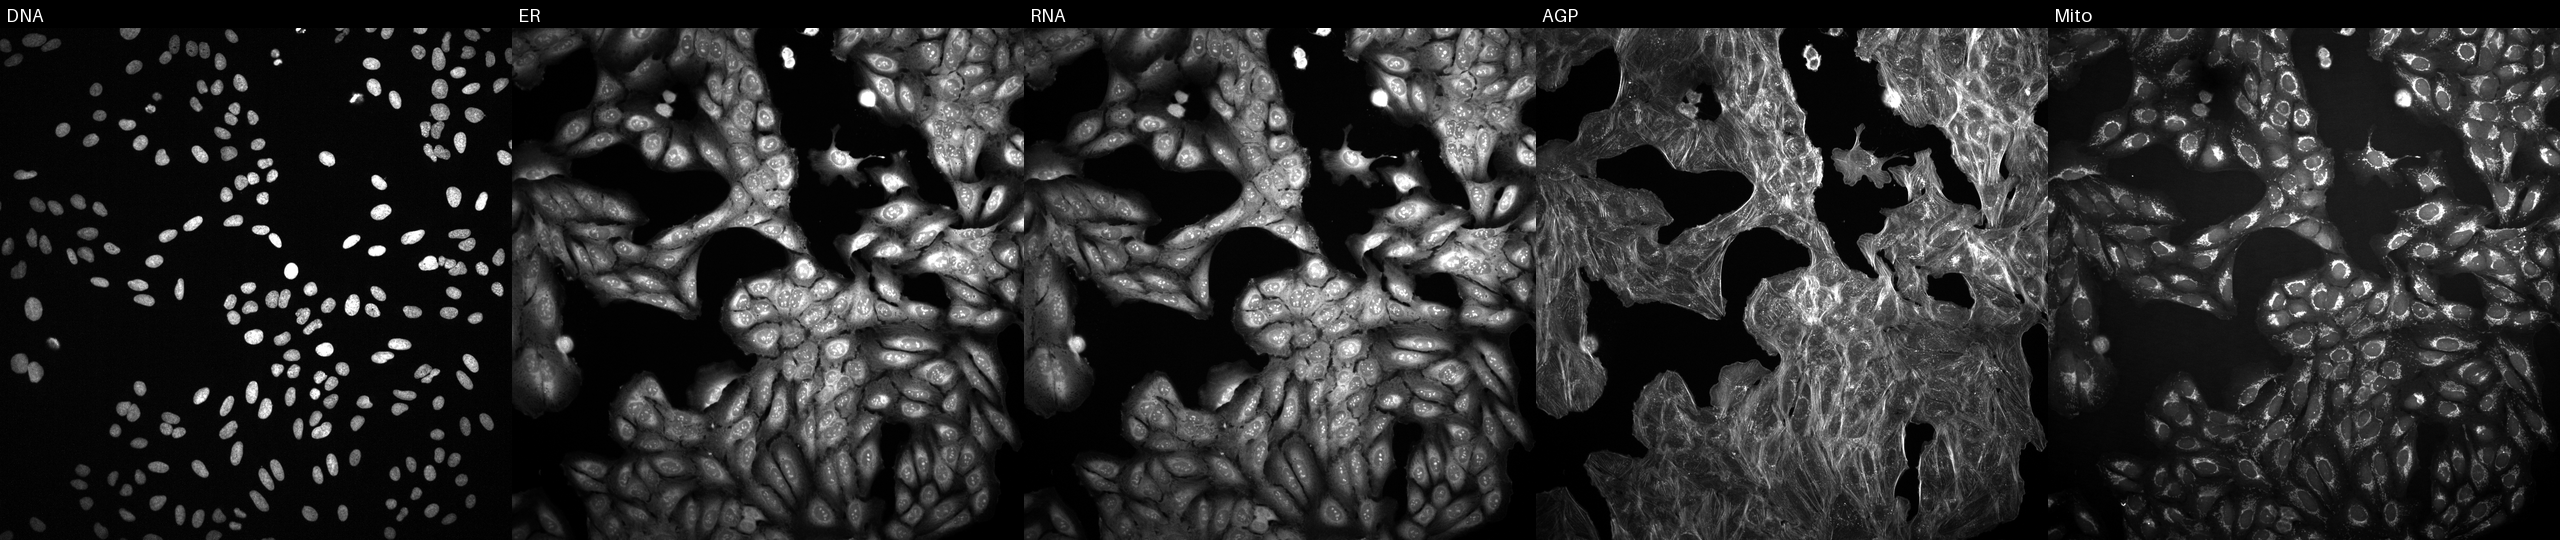
JUMP Cell Painting — TARGET2 plate. U2OS cells perturbed with a small-molecule compound [SMILES: COc1cccc(-c2cc(=O)c3ccccc3o2)c1N] (JUMP id JCP2022_073156). From left to right: Hoechst 33342, concanavalin A, SYTO 14, phalloidin and WGA, MitoTracker. Source 2, plate 1053597936, well E03.